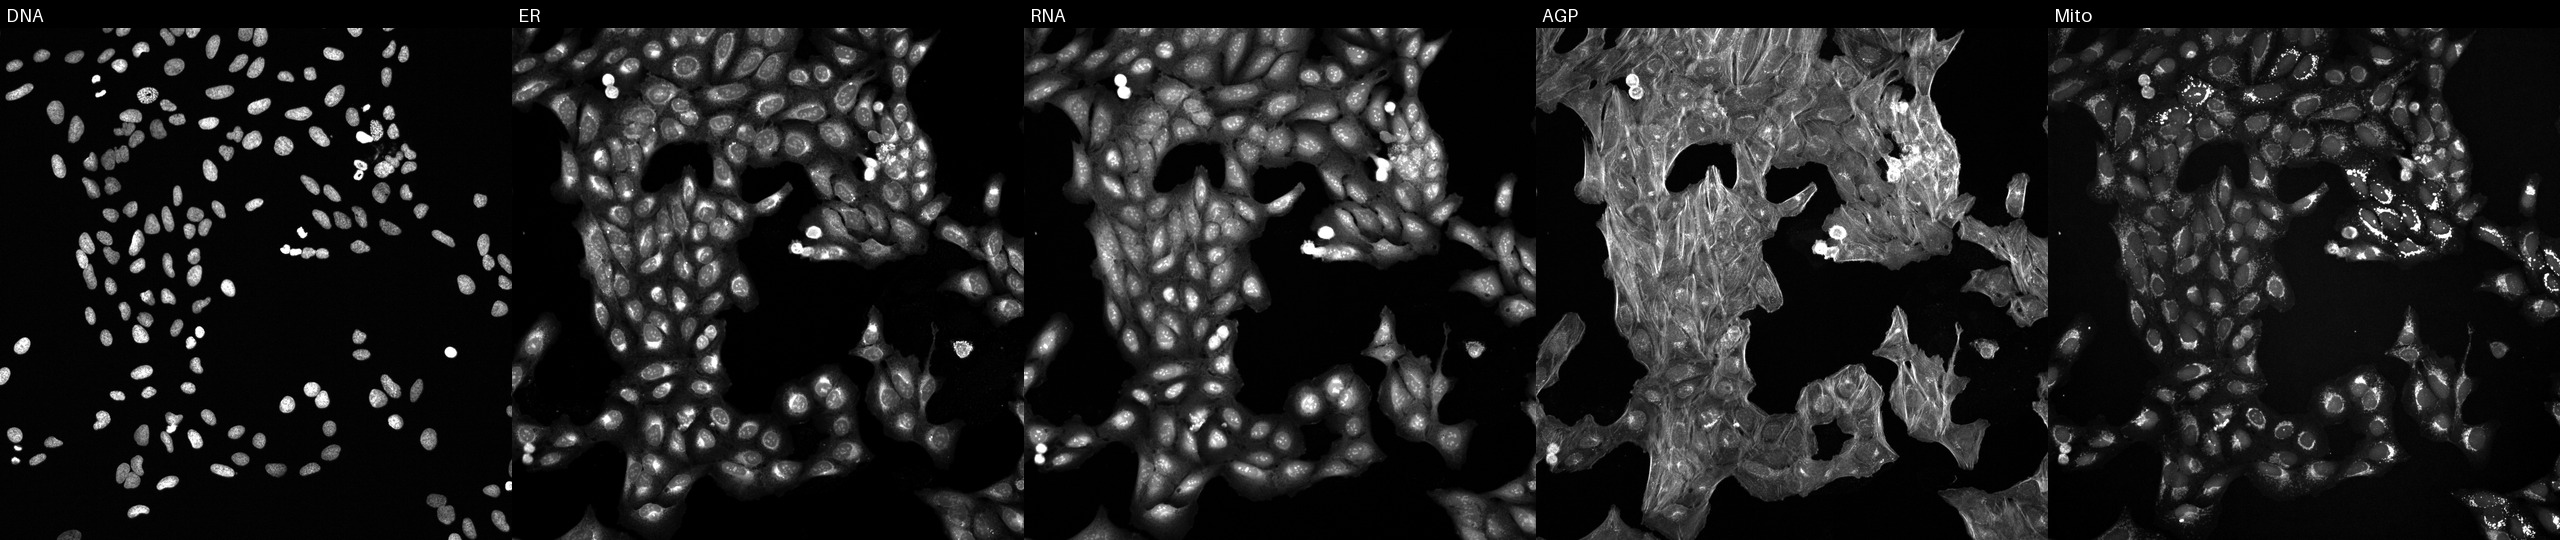
U2OS cells, Cell Painting assay, treated with a small-molecule compound. From left to right: DNA (nuclei); ER (endoplasmic reticulum); RNA (nucleoli and cytoplasmic RNA); AGP (actin cytoskeleton, Golgi, and plasma membrane); Mito (mitochondria). Each panel is percentile-stretched 16-bit fluorescence.